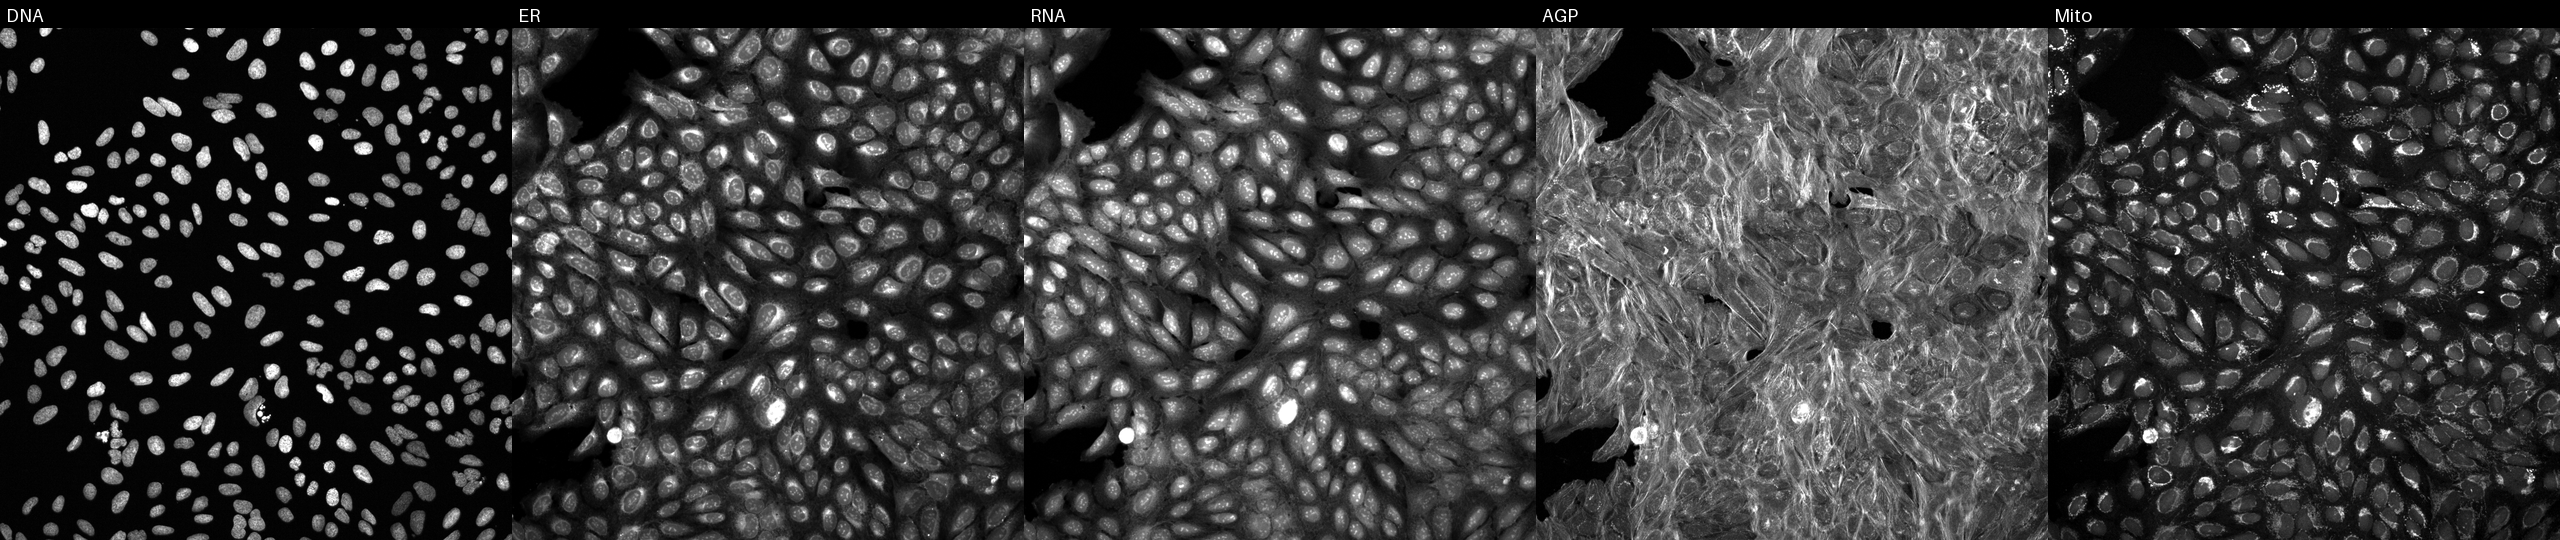
High-content fluorescence microscopy (Cell Painting). Cell line: U2OS. Perturbation: treated with a small-molecule compound (InChIKey UWBQDDXNTZXMOG-UHFFFAOYSA-N) [SMILES: C=CCn1c(CCN2CCCCC2)nnc1SCc1cc(=O)n2cccc(C)c2n1] (JUMP id JCP2022_091961). From left to right: Hoechst 33342, concanavalin A, SYTO 14, phalloidin and WGA, MitoTracker. Source 6, plate 110000293082, well I11.